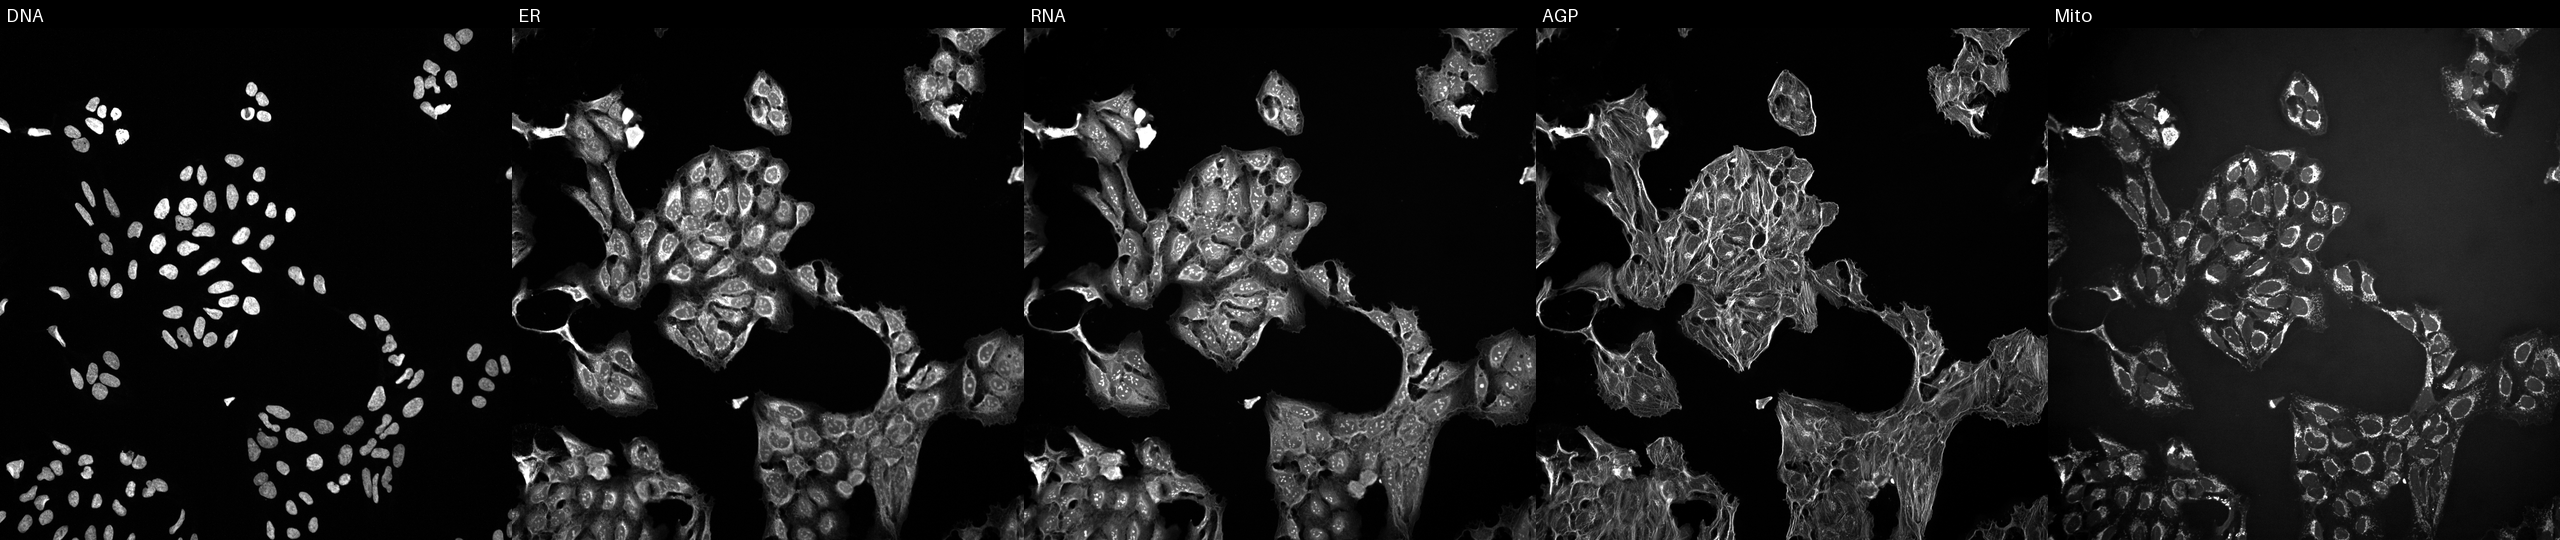
U2OS cells, Cell Painting assay, perturbed with a small-molecule compound (InChIKey DHMTURDWPRKSOA-UHFFFAOYSA-N) (JUMP id JCP2022_015955). Panels show, left to right, Hoechst 33342, concanavalin A, SYTO 14, phalloidin and WGA, MitoTracker. Each panel is percentile-stretched 16-bit fluorescence.